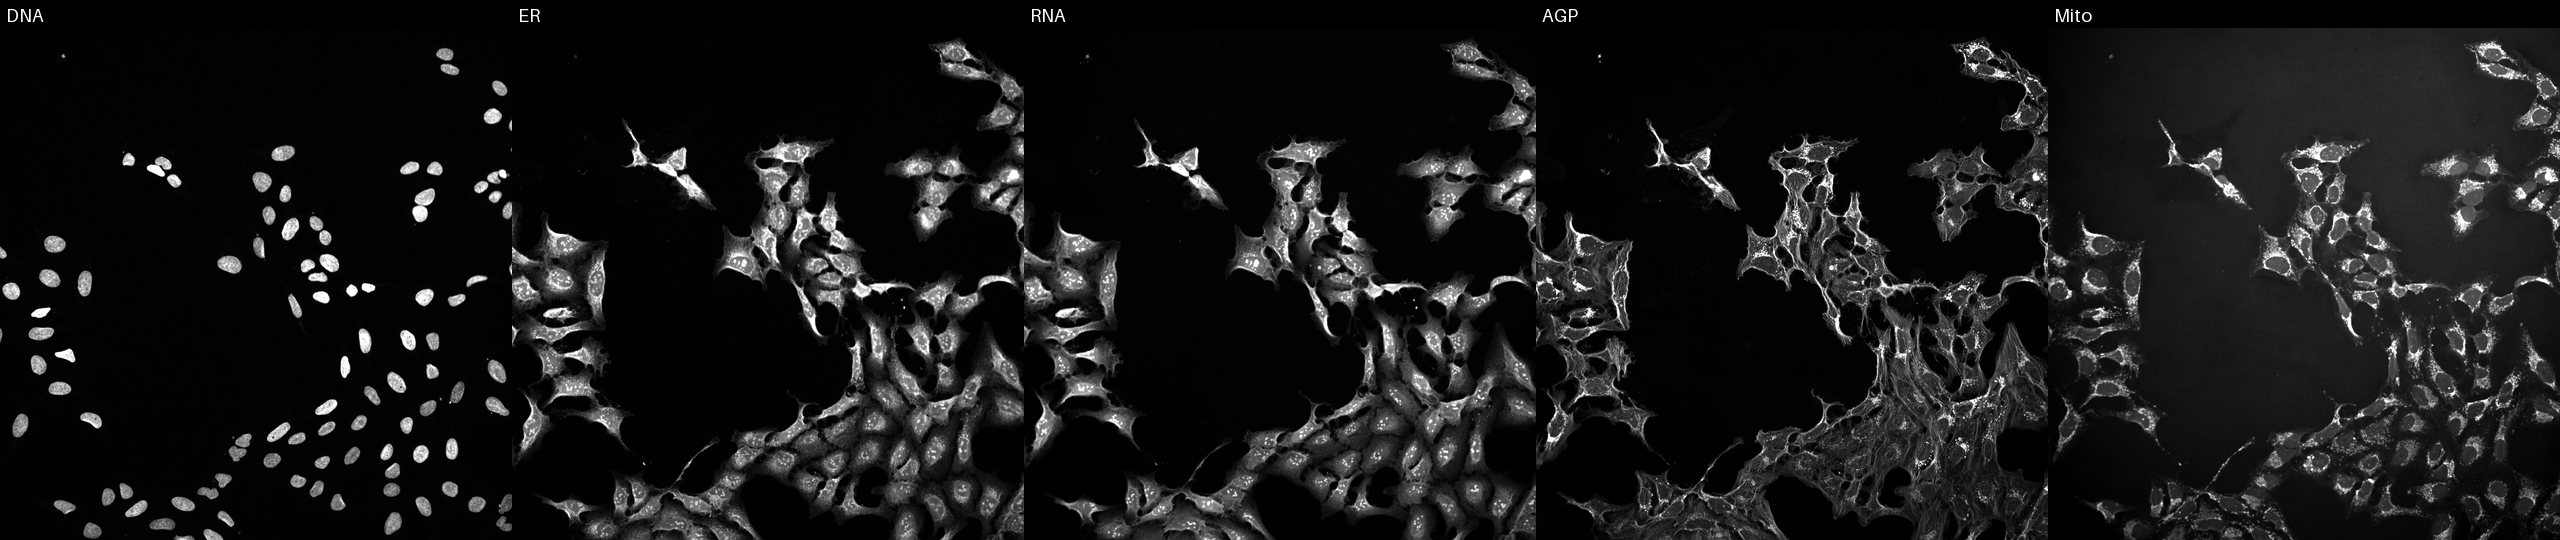
This image strip shows the five Cell Painting channels for a single field of U2OS cells exposed to a small-molecule compound (JUMP id JCP2022_116560). The five panels, left to right, show DNA, ER, RNA, AGP, and Mito.